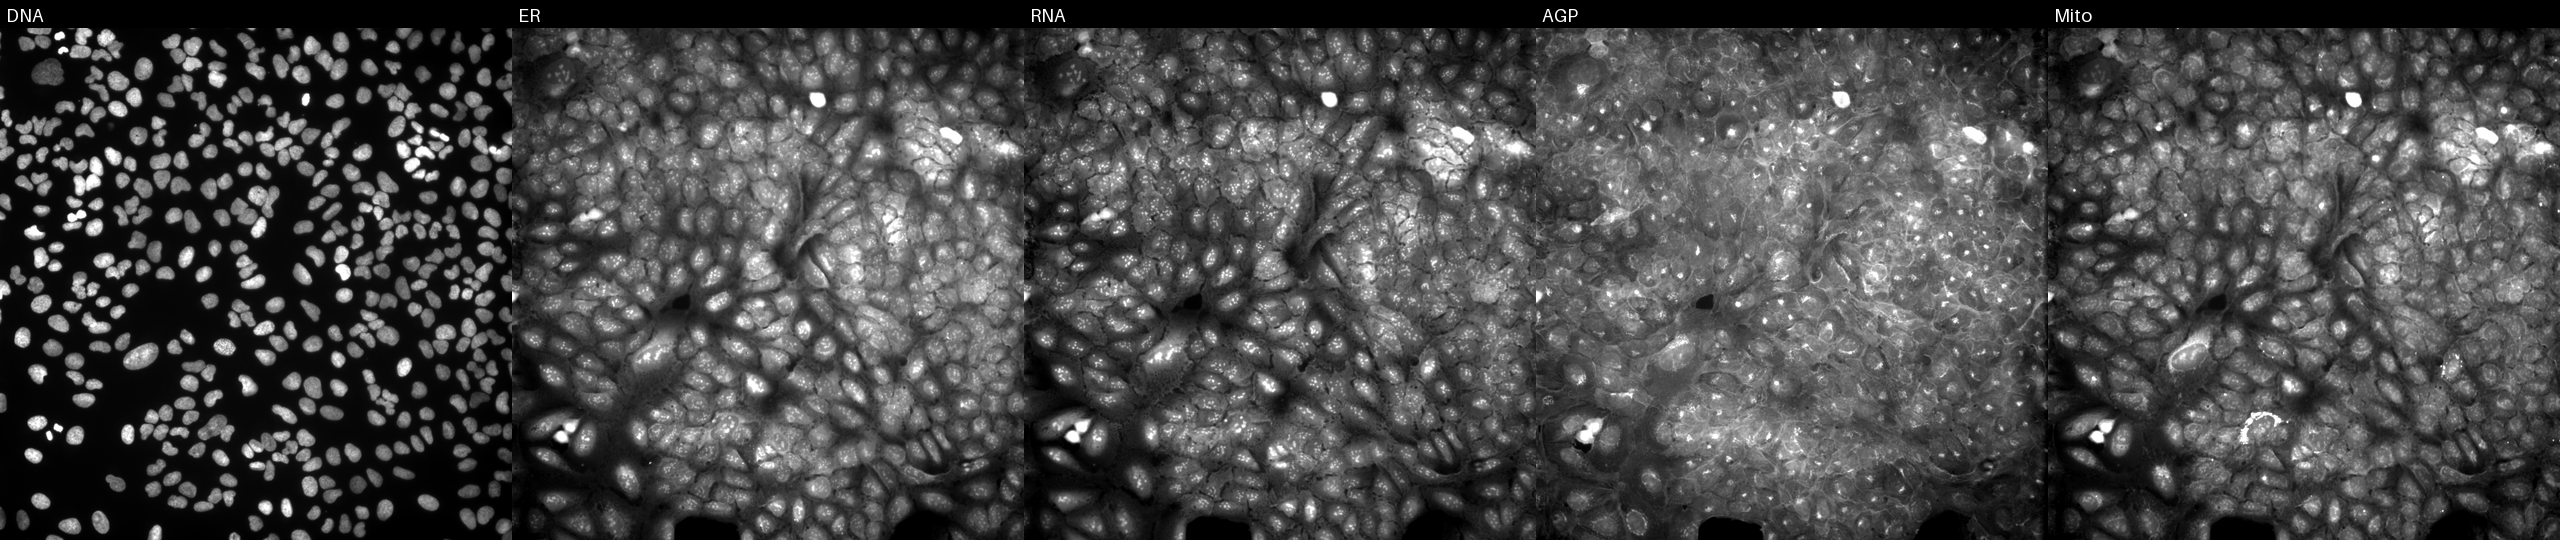
U2OS cells, Cell Painting assay, exposed to DMSO alone as a negative control. The five panels, left to right, show Hoechst 33342, concanavalin A, SYTO 14, phalloidin and WGA, MitoTracker. Each panel is percentile-stretched 16-bit fluorescence. Source 9, plate GR00003381, well M23.